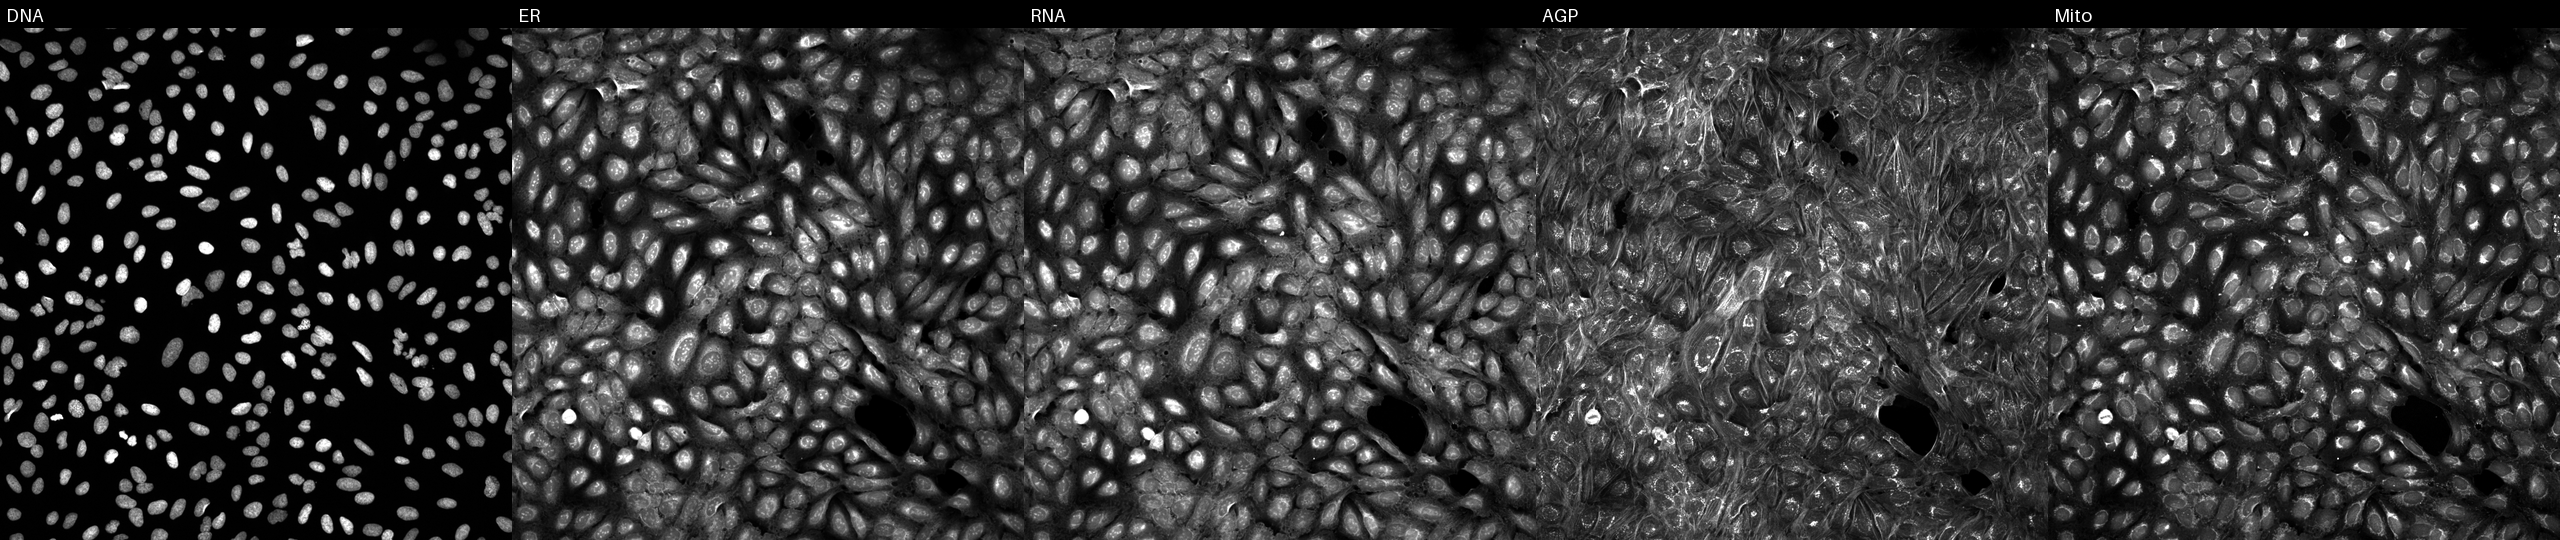
This image strip shows the five Cell Painting channels for a single field of U2OS cells exposed to a small-molecule compound (InChIKey AKLBUCREYAAHGO-UHFFFAOYSA-N) [SMILES: CCNS(=O)(=O)c1ccc(S(=O)(=O)N(Cc2ccccn2)C2CCCCC2)cc1]. Channels (left→right): DNA, ER, RNA, AGP, and Mito. Source 5, plate APTJUM105, well F09.